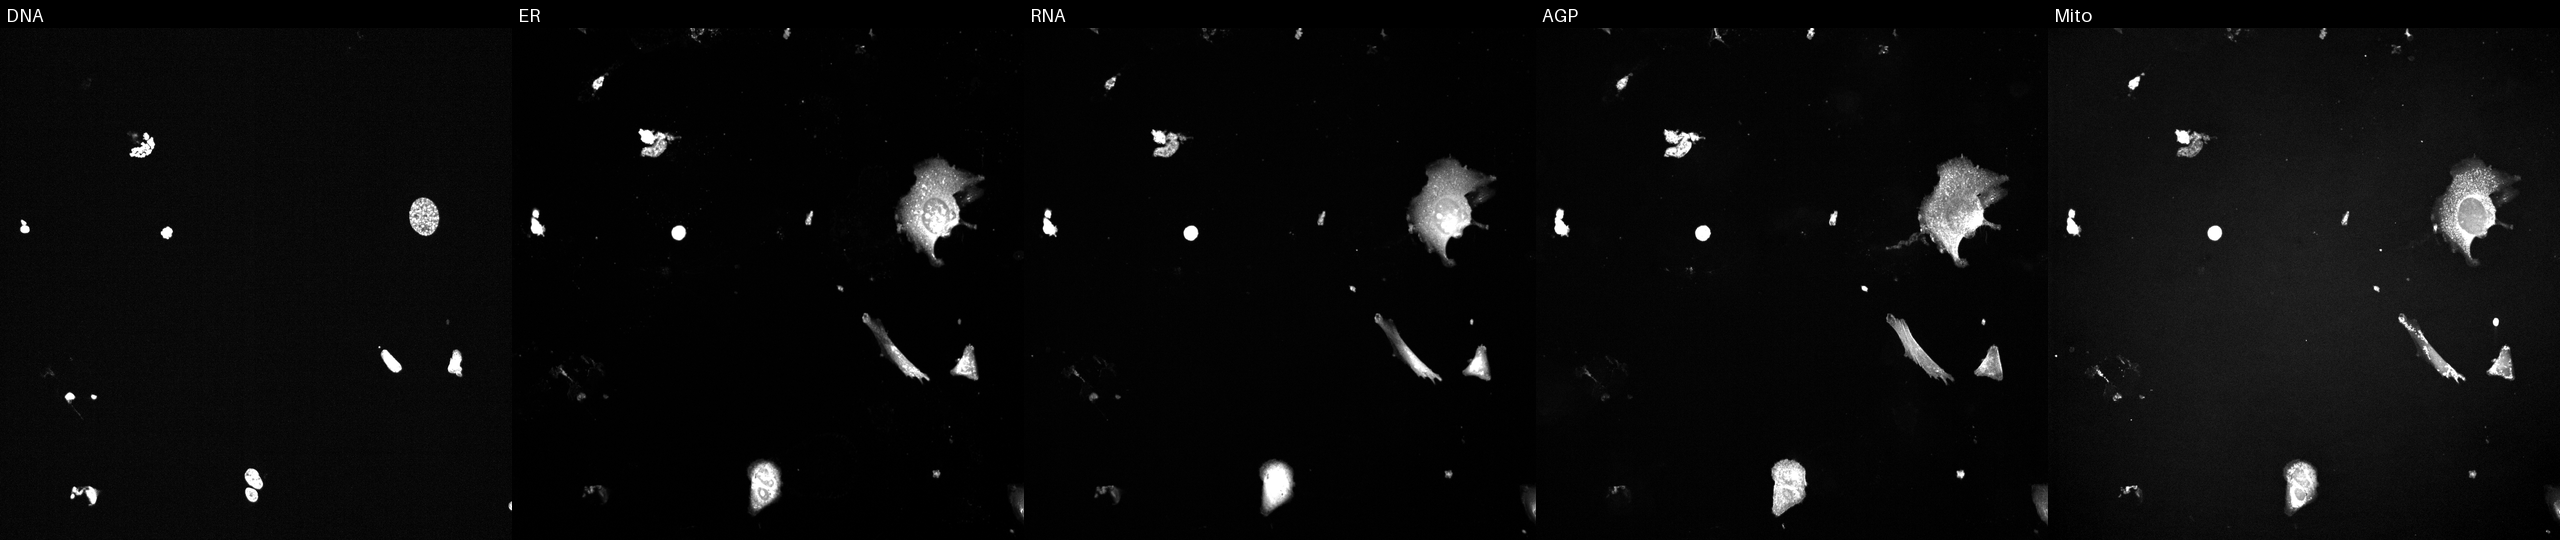
Channels (left→right): Hoechst 33342, concanavalin A, SYTO 14, phalloidin and WGA, MitoTracker. U2OS osteosarcoma cells perturbed with a small-molecule compound (InChIKey MTJHLONVHHPNSI-UHFFFAOYSA-N) [SMILES: CCCC(N=c1[nH]c(-c2ccc(NC(=O)NCC)c(OC)c2)ncc1C)c1cccnc1] (JUMP id JCP2022_056401). Cell Painting assay, JUMP-CP dataset.